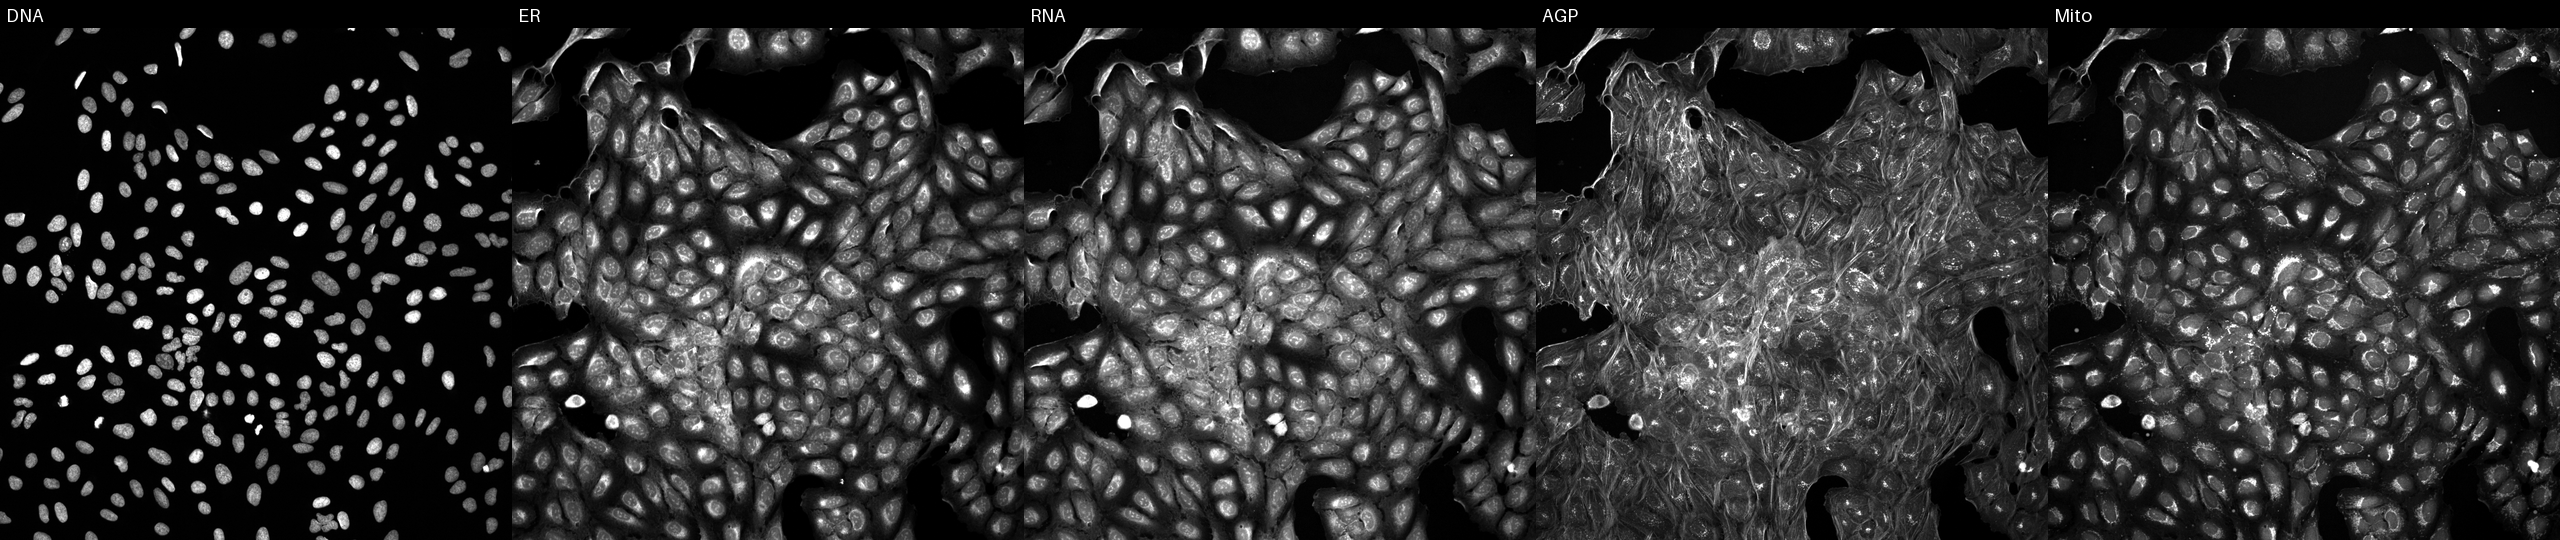
Five-channel Cell Painting image of U2OS cells perturbed with a small-molecule compound (InChIKey LENZDBCJOHFCAS-UHFFFAOYSA-N) (JUMP id JCP2022_048928). The five panels, left to right, show Hoechst 33342, concanavalin A, SYTO 14, phalloidin and WGA, MitoTracker.